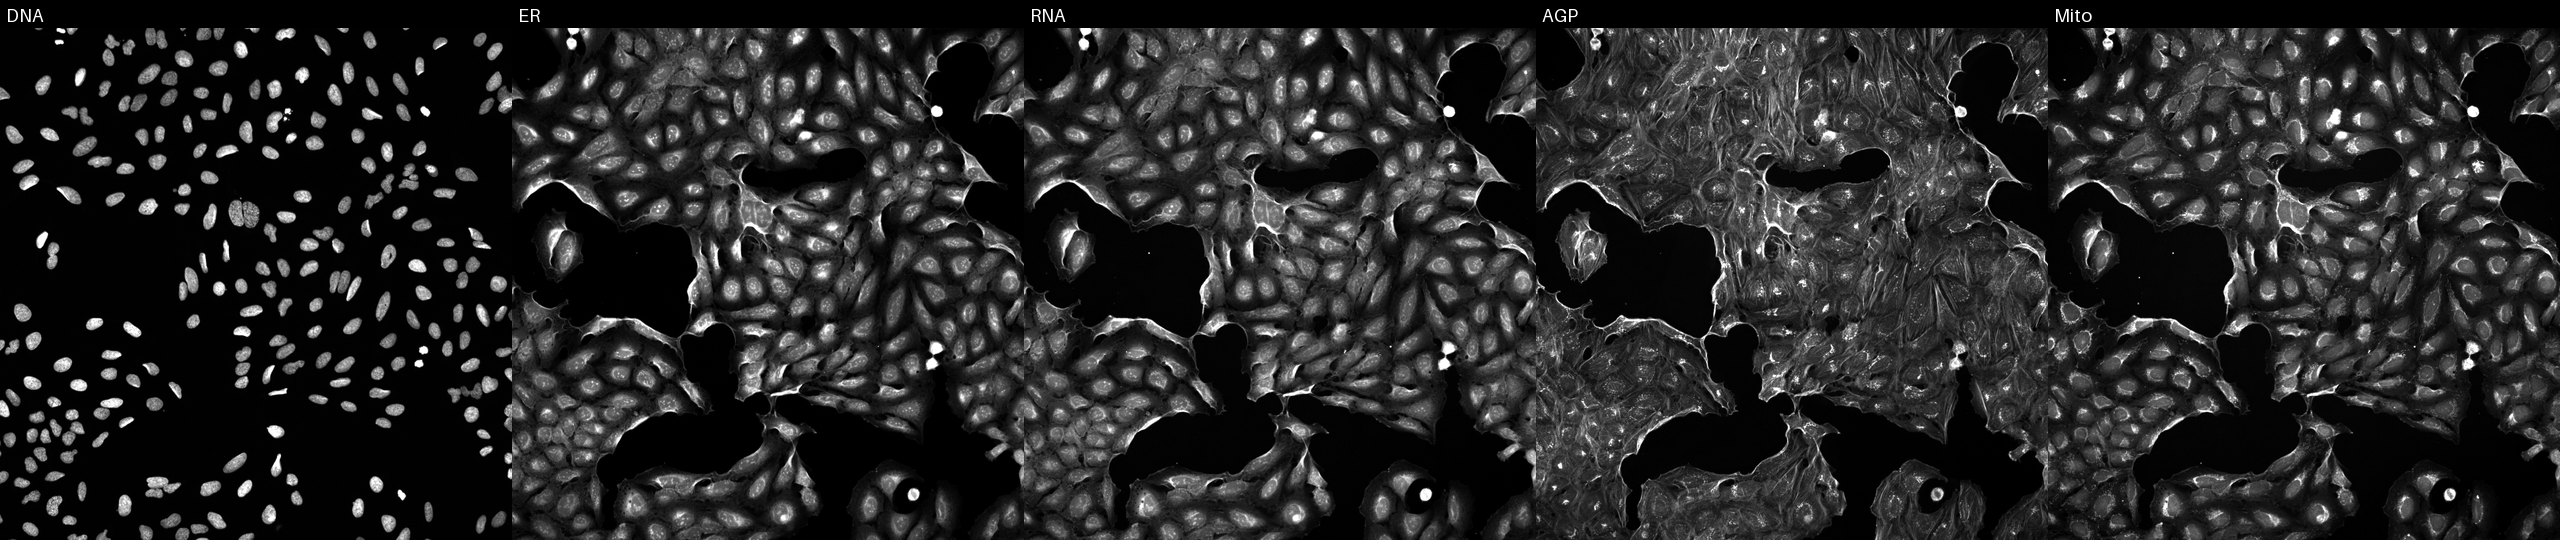
Five-channel Cell Painting image of U2OS cells exposed to DMSO alone as a negative control (JUMP id JCP2022_033924). Panels show, left to right, DNA, ER, RNA, AGP, and Mito.